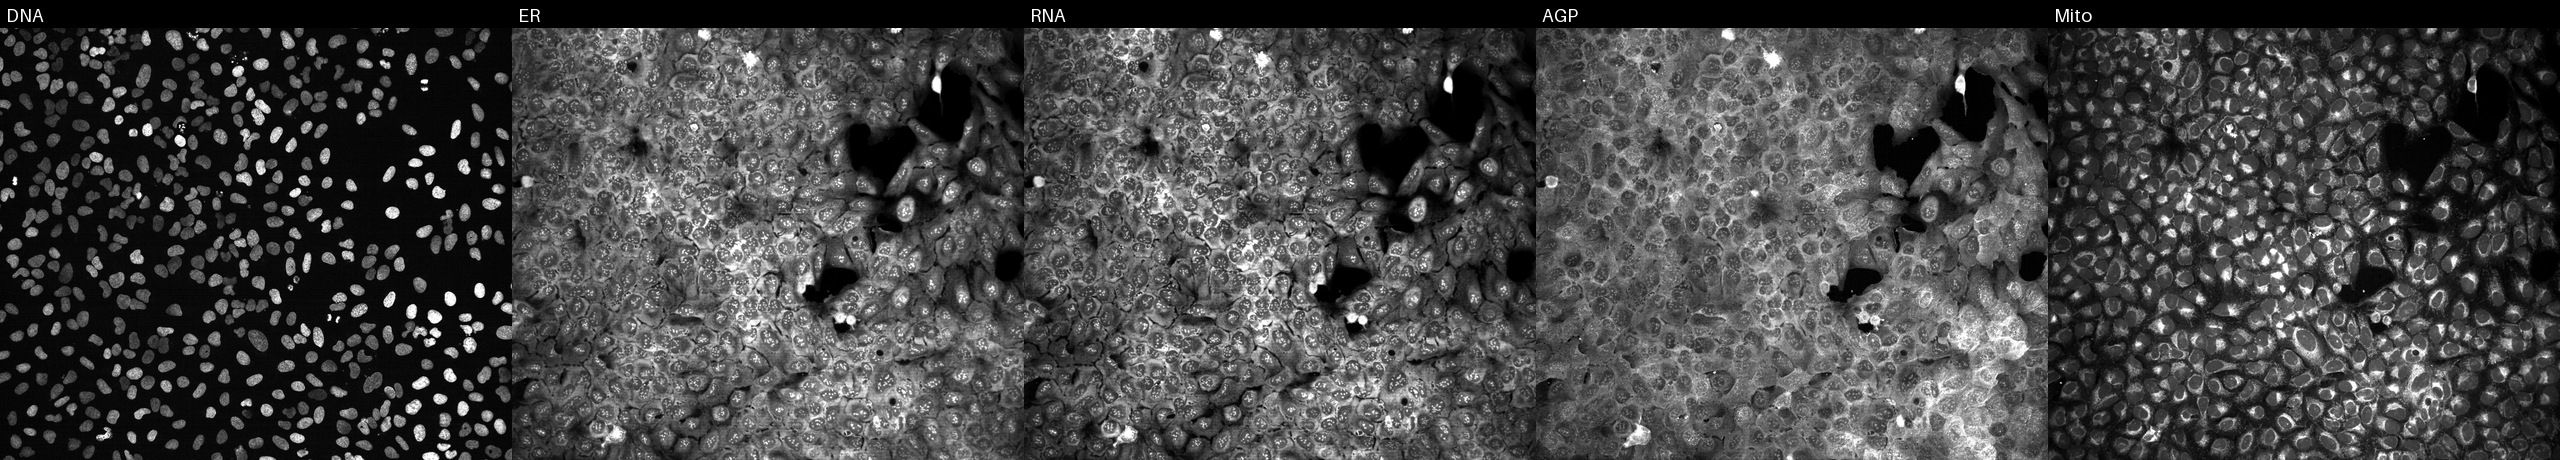
Panels show, left to right, DNA, ER, RNA, AGP, and Mito. U2OS osteosarcoma cells following CRISPR knockout of SLC40A1 (JUMP id JCP2022_806535). Cell Painting assay, JUMP-CP dataset.